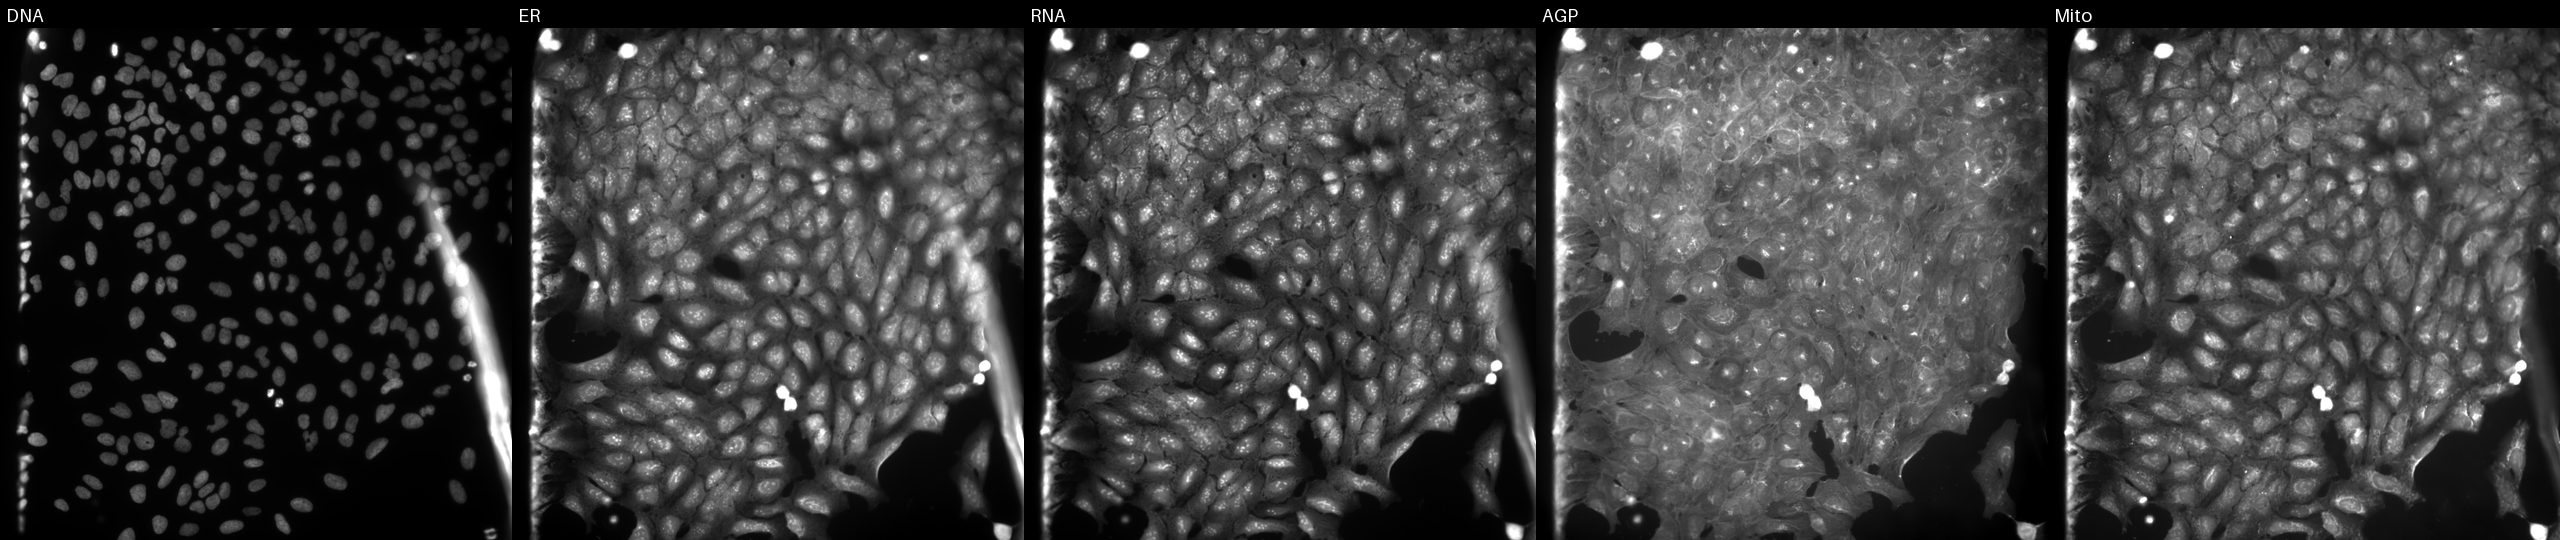
JUMP Cell Painting — COMPOUND plate. U2OS cells exposed to a small-molecule compound. The five panels, left to right, show Hoechst 33342, concanavalin A, SYTO 14, phalloidin and WGA, MitoTracker.